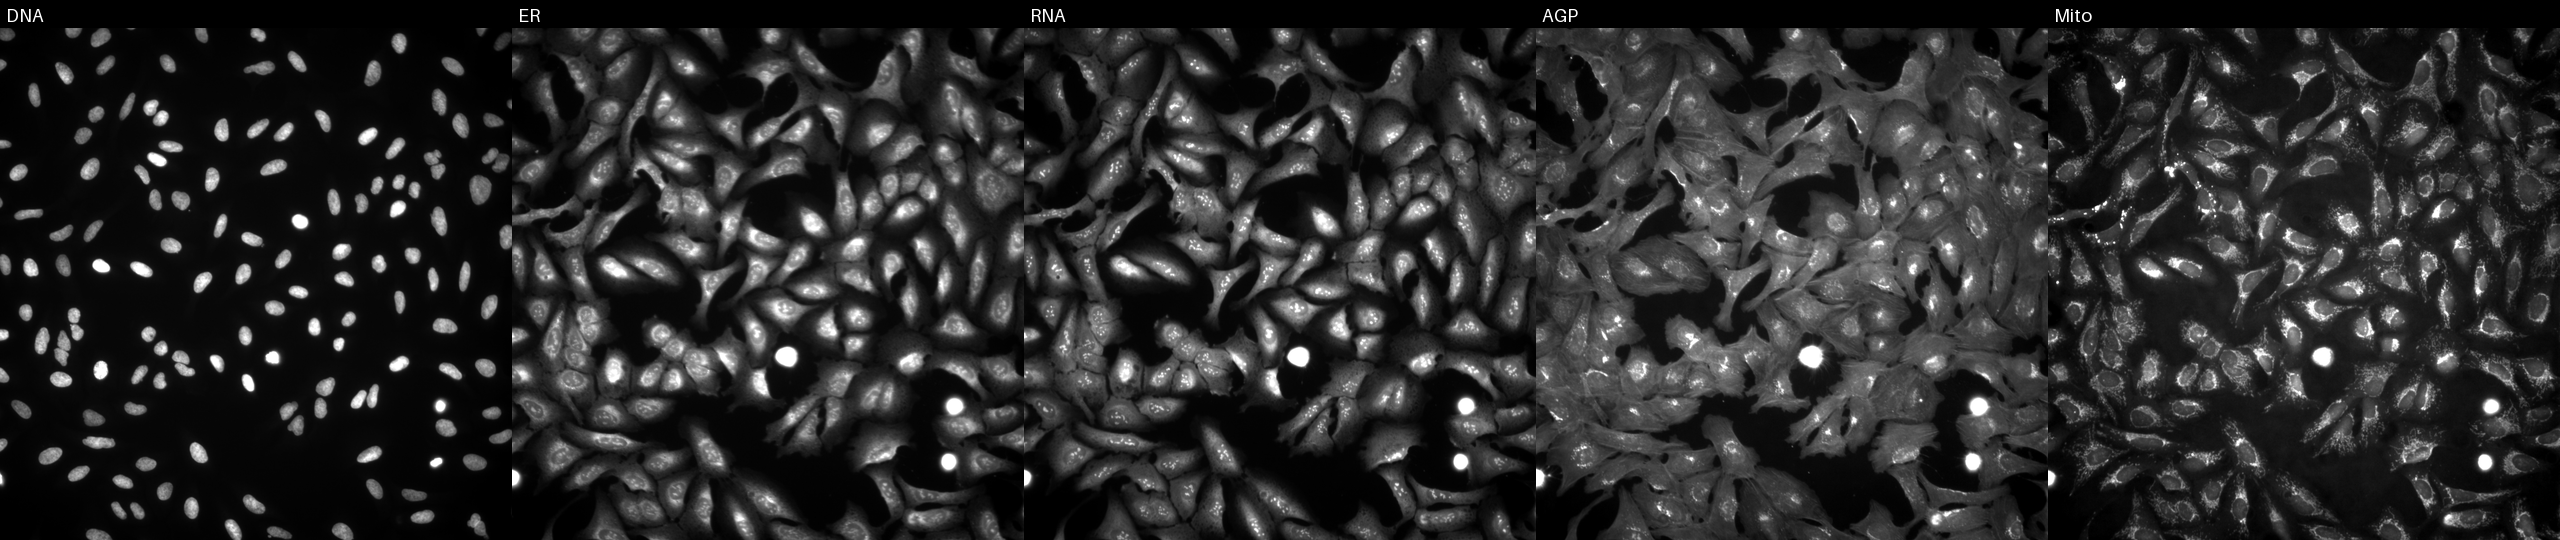
Panels show, left to right, Hoechst 33342, concanavalin A, SYTO 14, phalloidin and WGA, MitoTracker. U2OS osteosarcoma cells with GNG12 overexpressed (ORF). Cell Painting assay, JUMP-CP dataset.